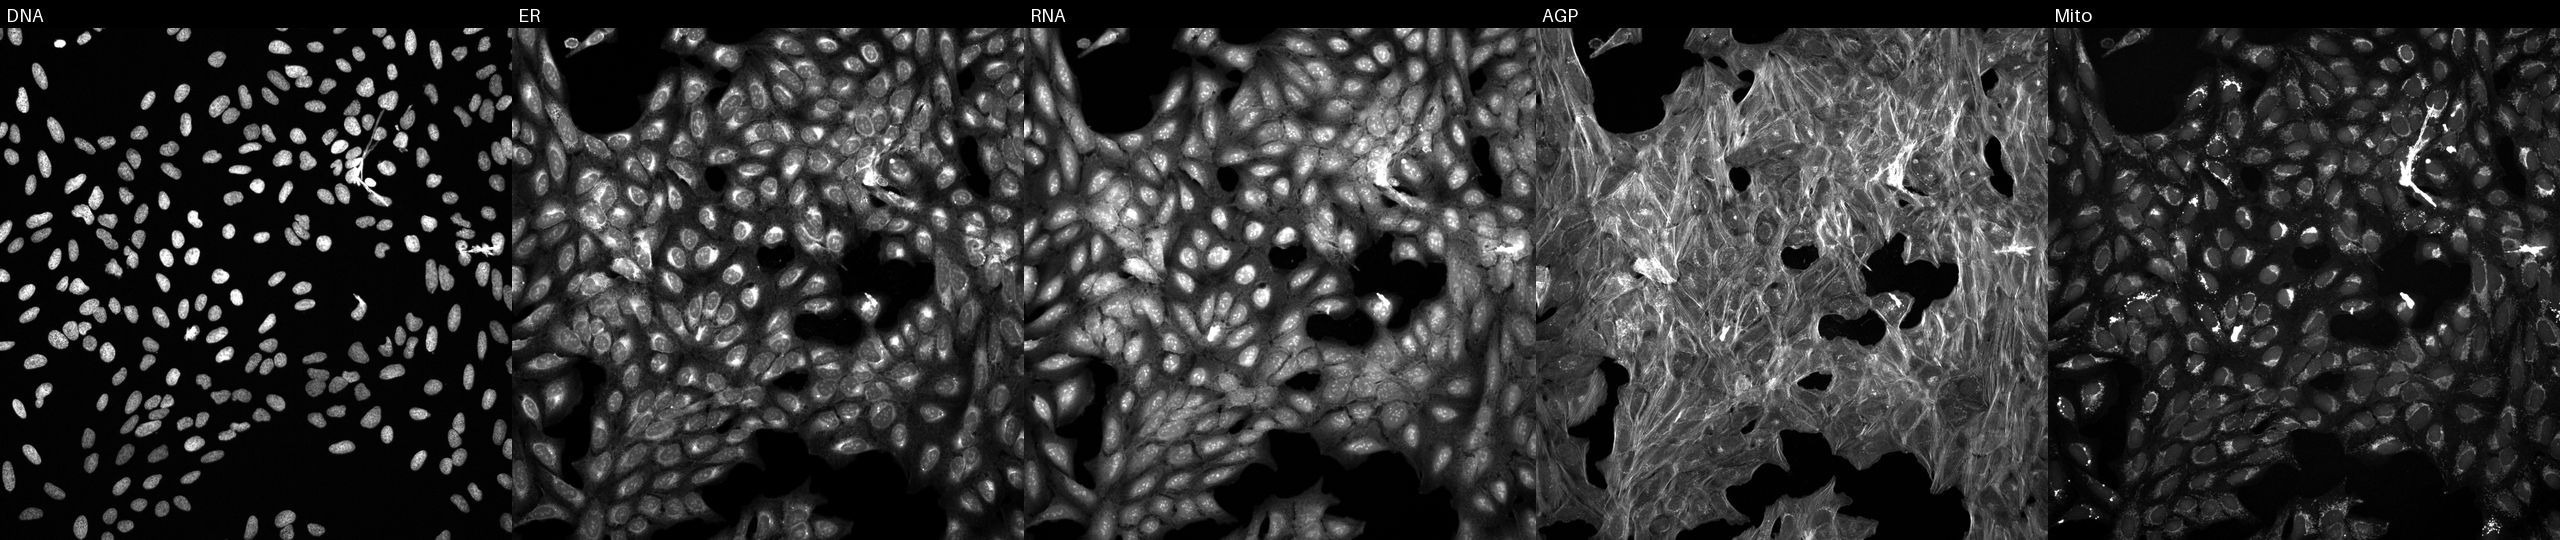
U2OS cells, Cell Painting assay, exposed to a small-molecule compound (InChIKey LLMJZPUWAKVETA-UHFFFAOYSA-N) (JUMP id JCP2022_050198). Channels (left→right): Hoechst 33342, concanavalin A, SYTO 14, phalloidin and WGA, MitoTracker. Each panel is percentile-stretched 16-bit fluorescence. Source 6, plate 110000293082, well J16.